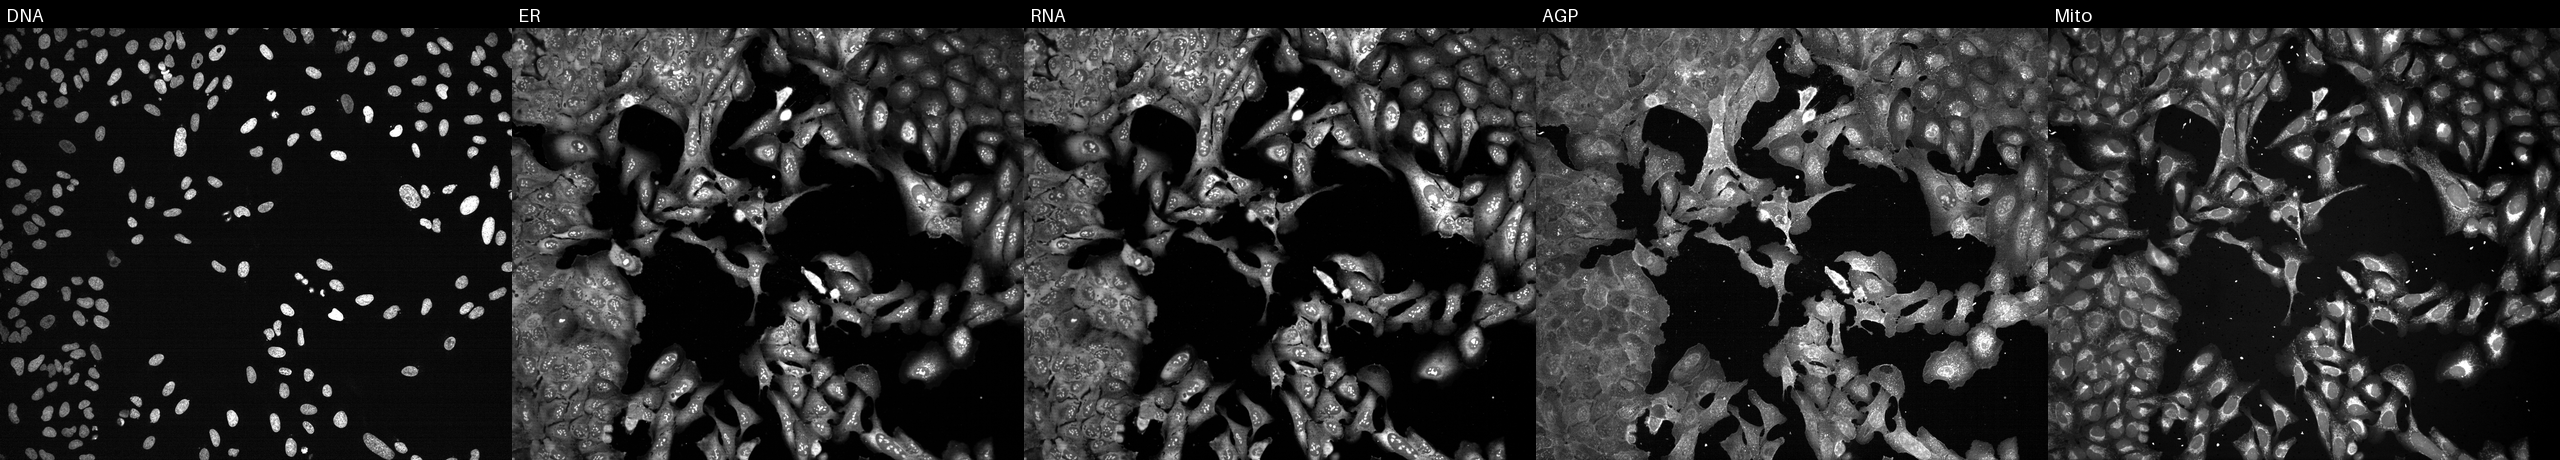
High-content fluorescence microscopy (Cell Painting). Cell line: U2OS. Perturbation: CRISPR-edited to disrupt SNUPN (JUMP id JCP2022_806668). The five panels, left to right, show Hoechst 33342, concanavalin A, SYTO 14, phalloidin and WGA, MitoTracker.